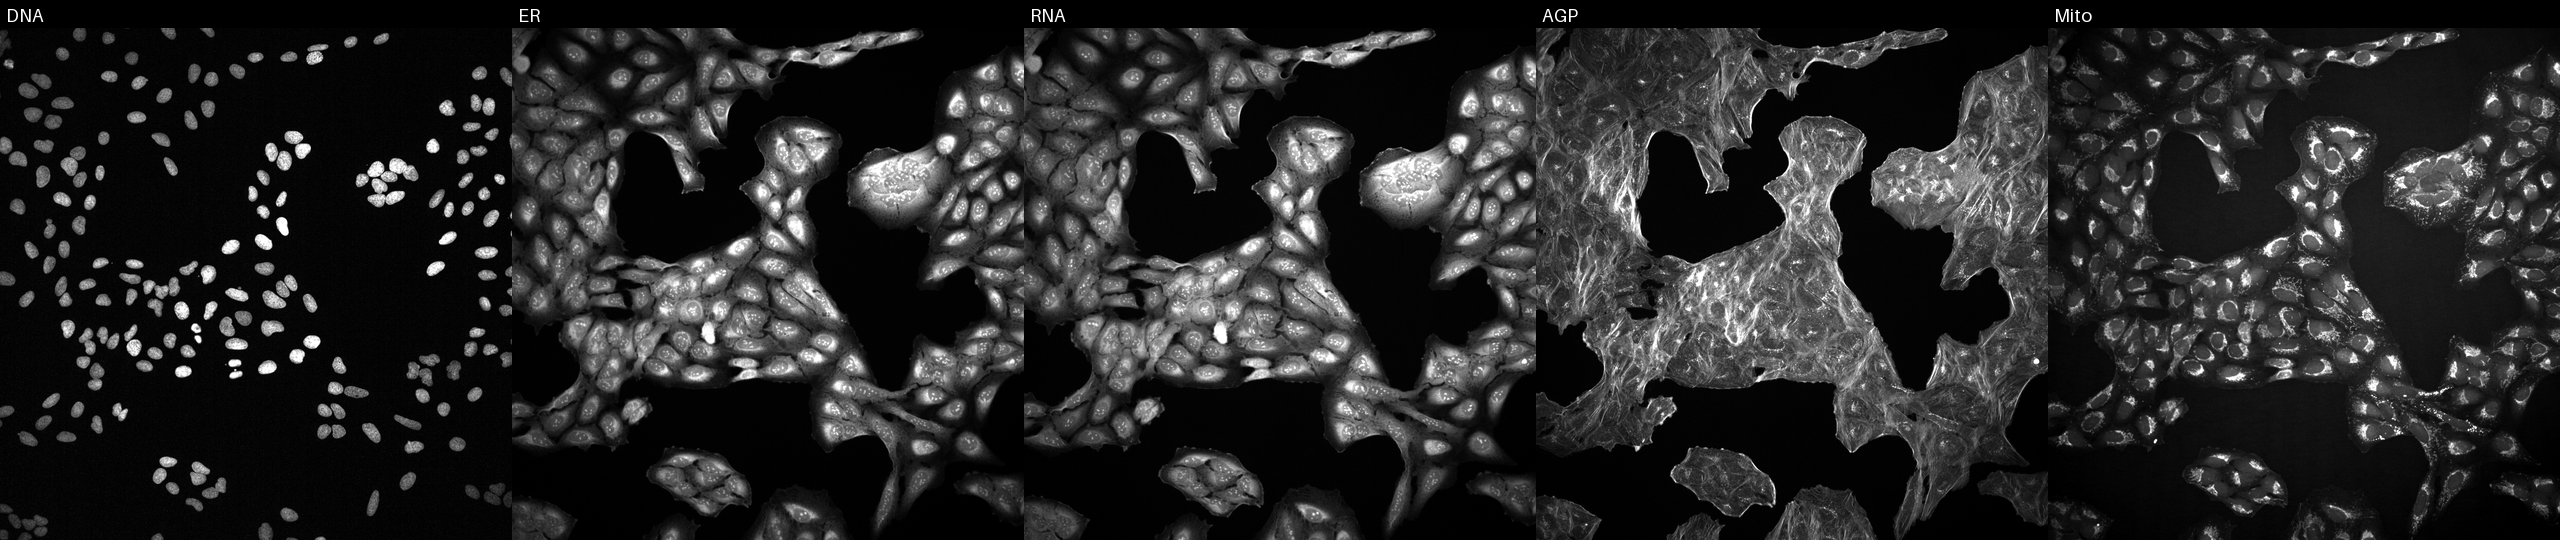
JUMP Cell Painting — COMPOUND plate. U2OS cells with an unidentified perturbation (not annotated in JUMP metadata). The five panels, left to right, show Hoechst 33342, concanavalin A, SYTO 14, phalloidin and WGA, MitoTracker. Source 2, plate 1053601756, well F07.